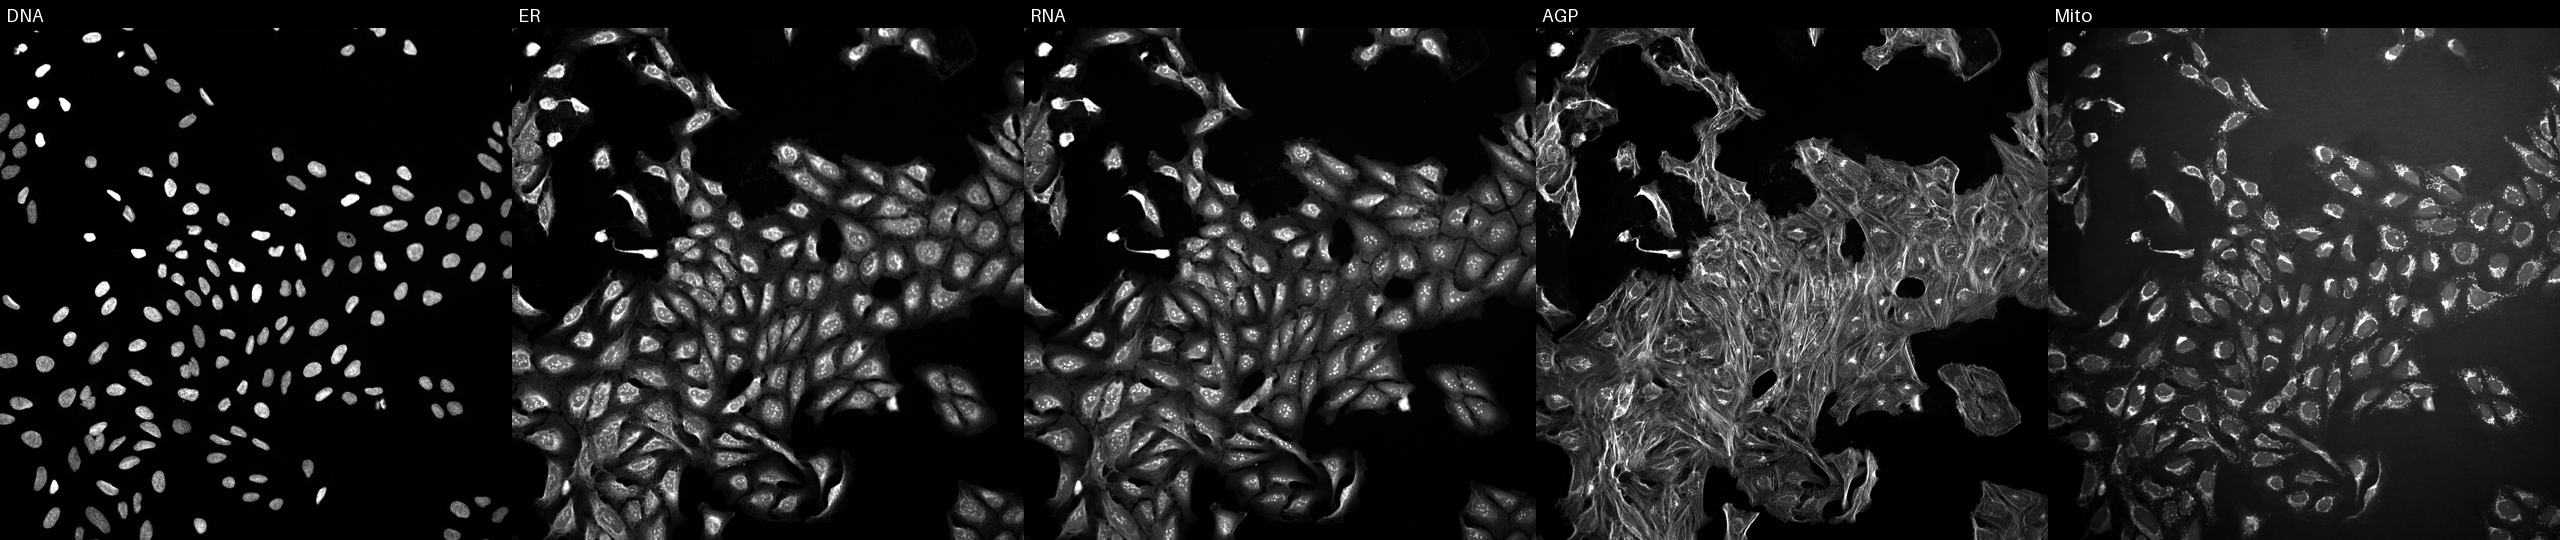
High-content fluorescence microscopy (Cell Painting). Cell line: U2OS. Perturbation: exposed to a small-molecule compound (InChIKey FHPOTBQOUBMMCI-UHFFFAOYSA-N). From left to right: Hoechst 33342, concanavalin A, SYTO 14, phalloidin and WGA, MitoTracker.